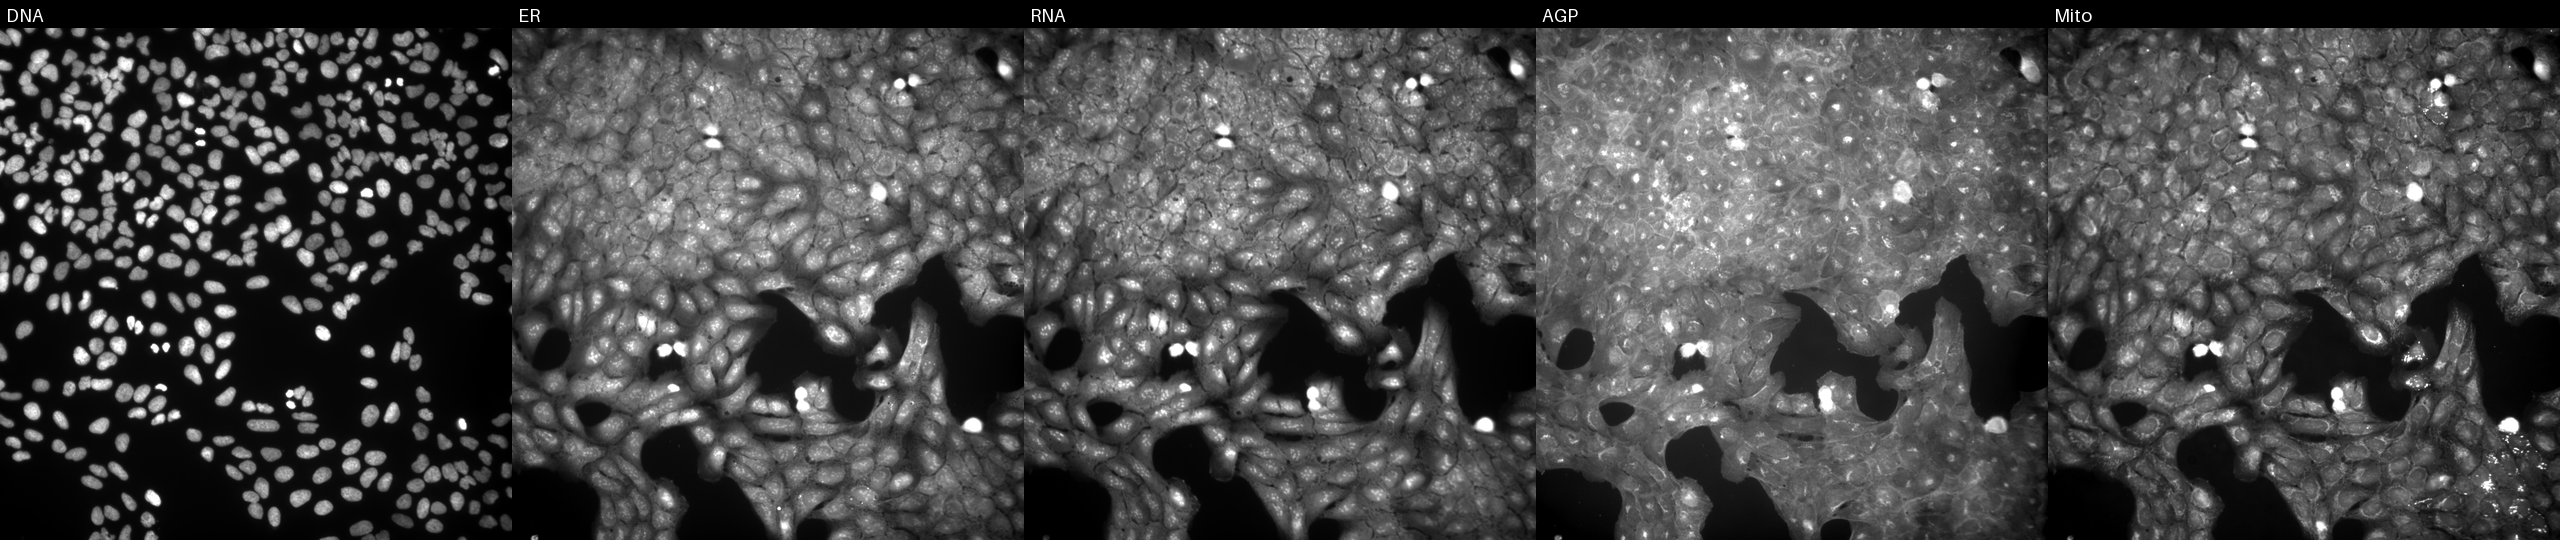
Five-channel Cell Painting image of U2OS cells exposed to a small-molecule compound (InChIKey OIXUIDYDBXXZDF-UHFFFAOYSA-N) (JUMP id JCP2022_064088). From left to right: DNA, ER, RNA, AGP, and Mito. Source 9, plate GR00003381, well N39.